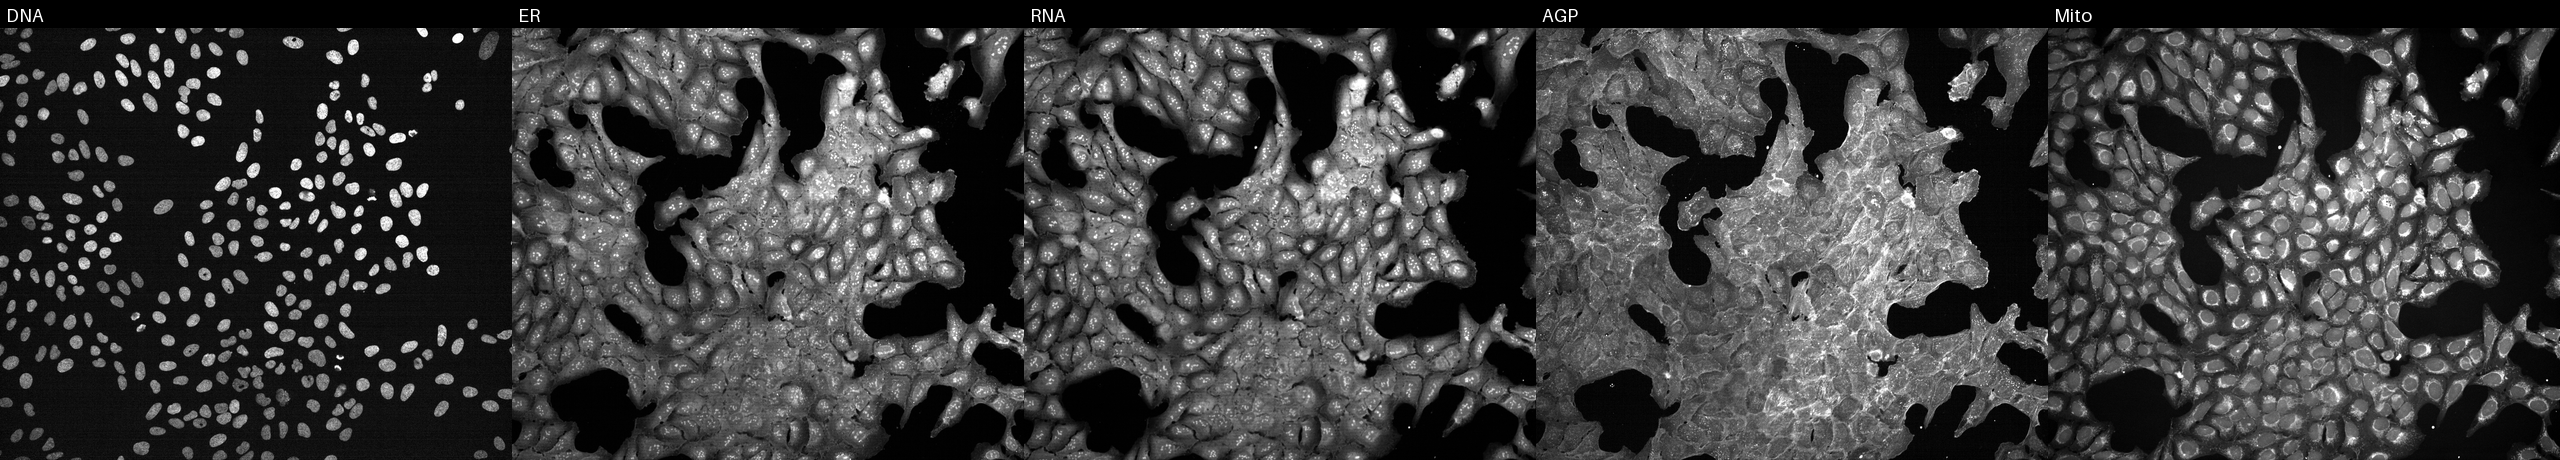
U2OS cells, Cell Painting assay, exposed to a small-molecule compound (InChIKey PWKSKIMOESPYIA-UHFFFAOYSA-N). Panels show, left to right, DNA (nuclei); ER (endoplasmic reticulum); RNA (nucleoli and cytoplasmic RNA); AGP (actin cytoskeleton, Golgi, and plasma membrane); Mito (mitochondria). Each panel is percentile-stretched 16-bit fluorescence.